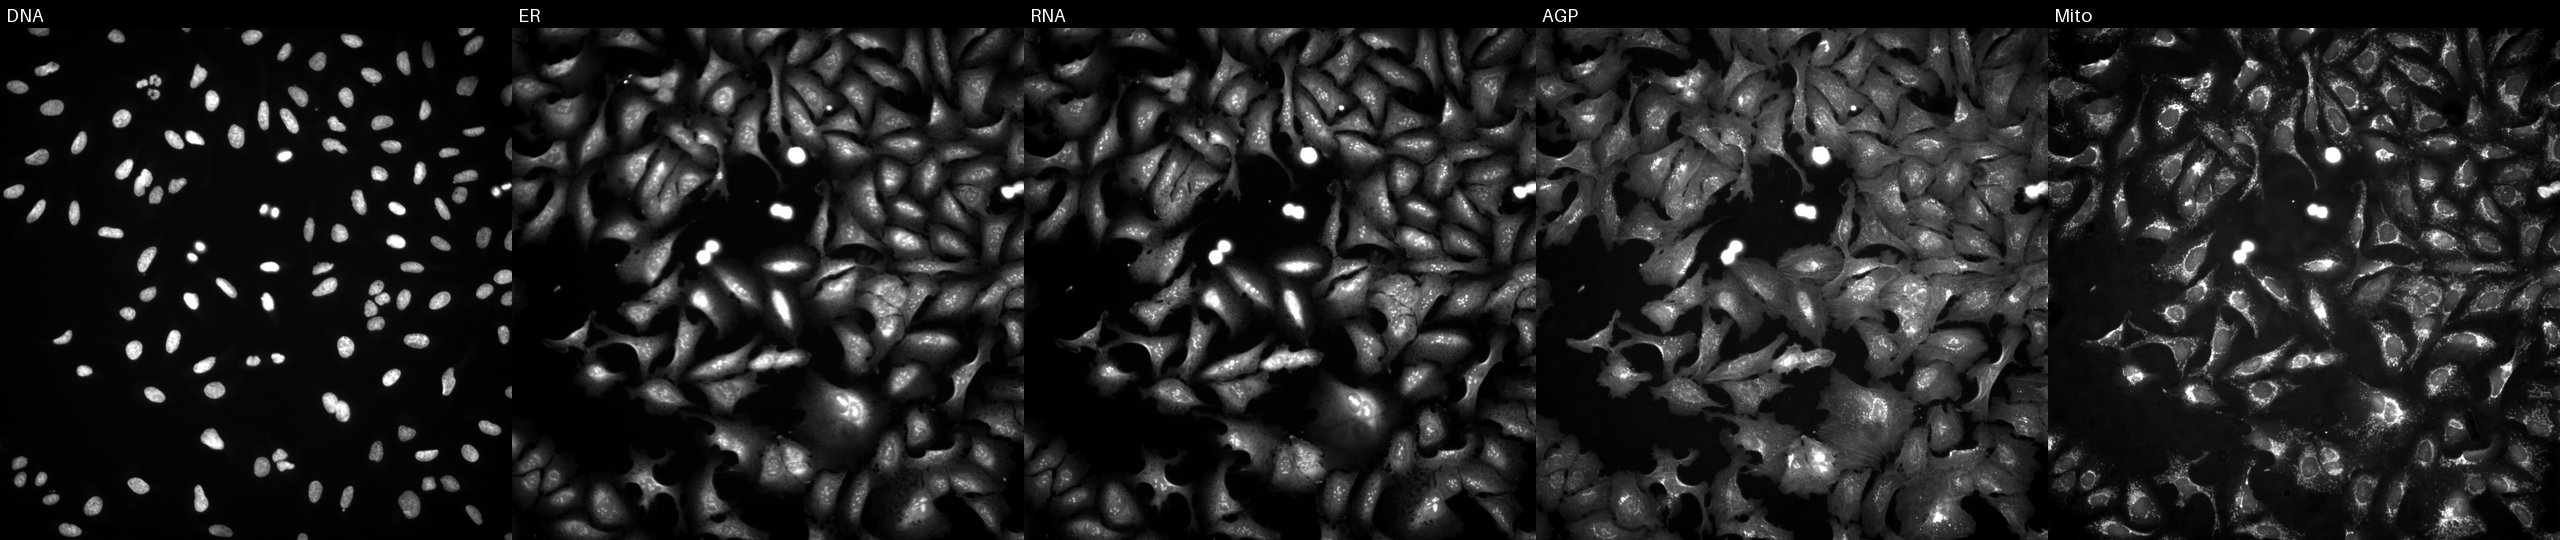
Five-channel Cell Painting image of U2OS cells transduced with an ORF construct for FBXW11 (JUMP id JCP2022_902575). The five panels, left to right, show DNA (nuclei); ER (endoplasmic reticulum); RNA (nucleoli and cytoplasmic RNA); AGP (actin cytoskeleton, Golgi, and plasma membrane); Mito (mitochondria).